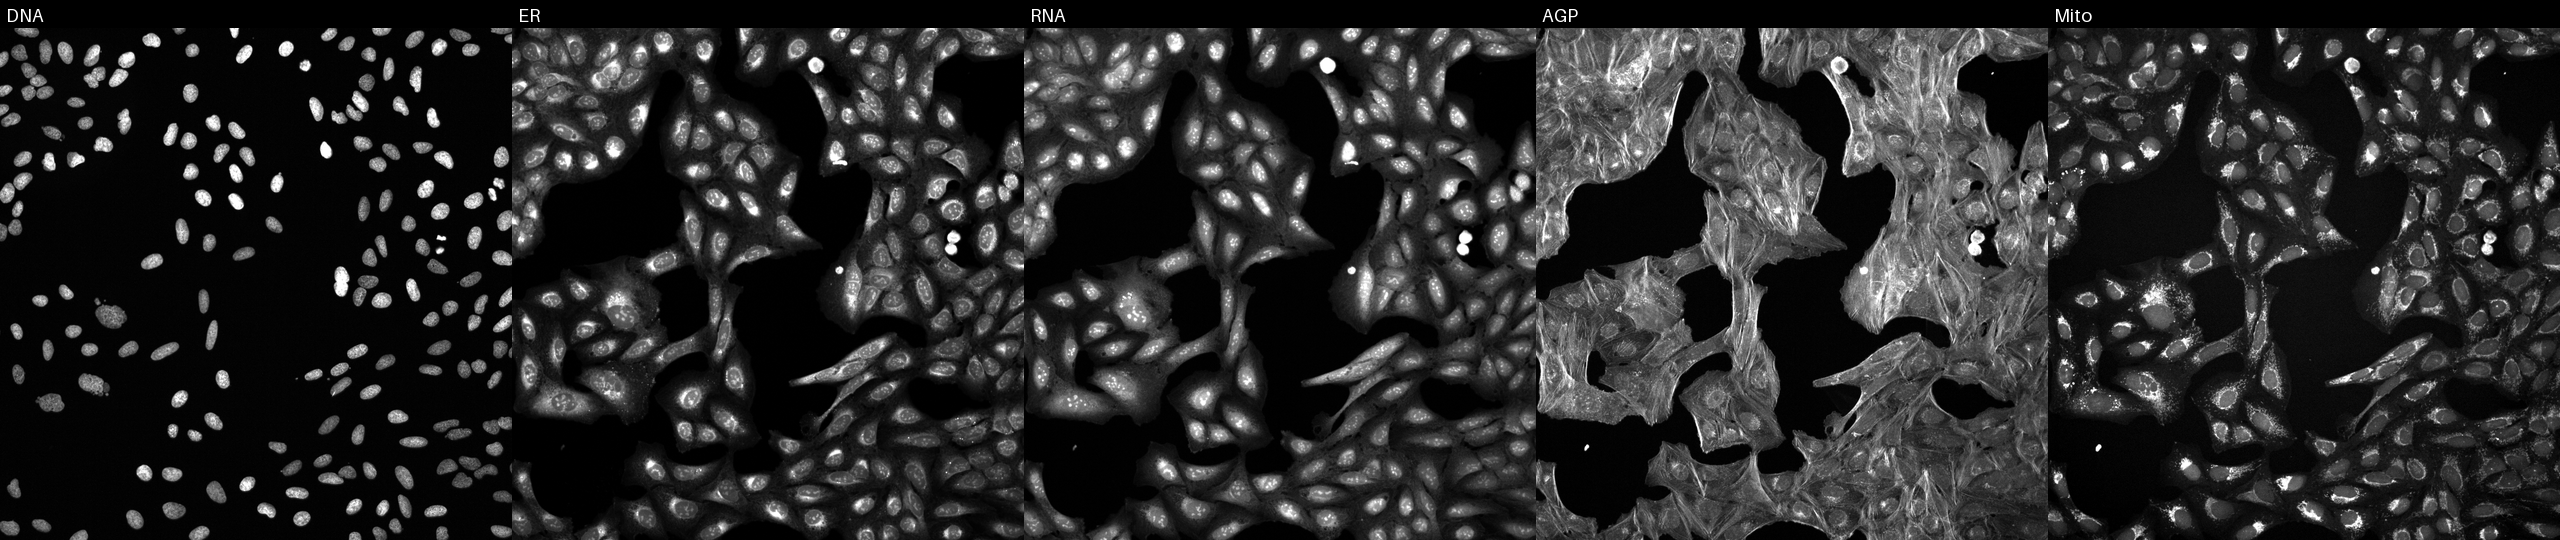
JUMP Cell Painting — COMPOUND plate. U2OS cells treated with aloxistatin (positive-control compound). Channels (left→right): Hoechst 33342, concanavalin A, SYTO 14, phalloidin and WGA, MitoTracker.